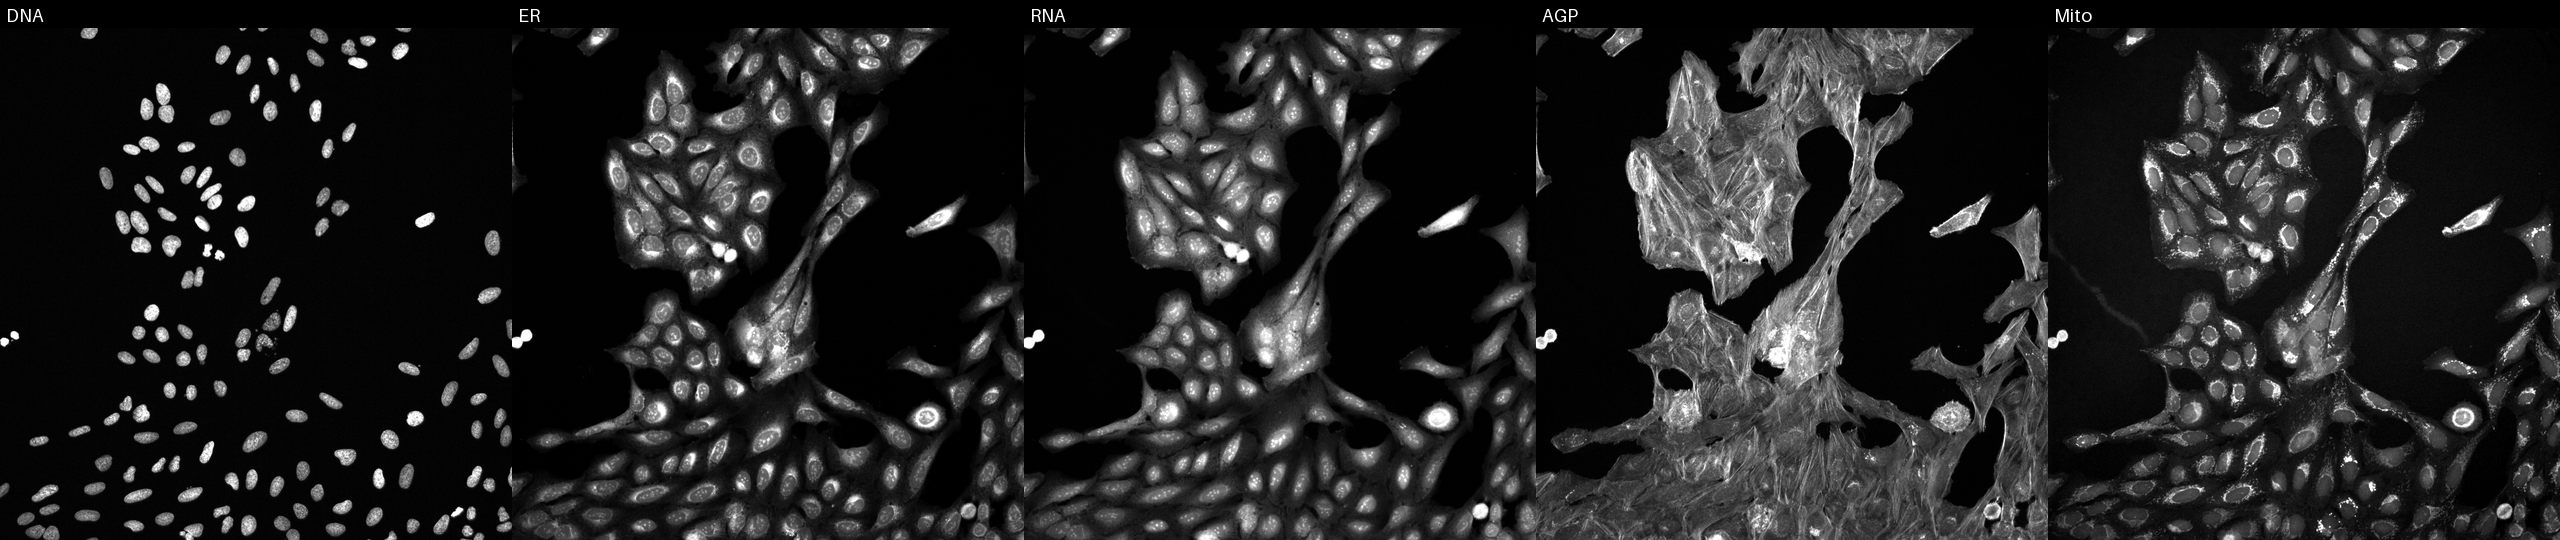
JUMP Cell Painting — TARGET2 plate. U2OS cells perturbed with a small-molecule compound (InChIKey QHKYPYXTTXKZST-UHFFFAOYSA-N) [SMILES: Oc1ccc(-c2nc(-c3ccc(F)cc3)c(-c3ccncc3)[nH]2)cc1]. The five panels, left to right, show DNA, ER, RNA, AGP, and Mito.